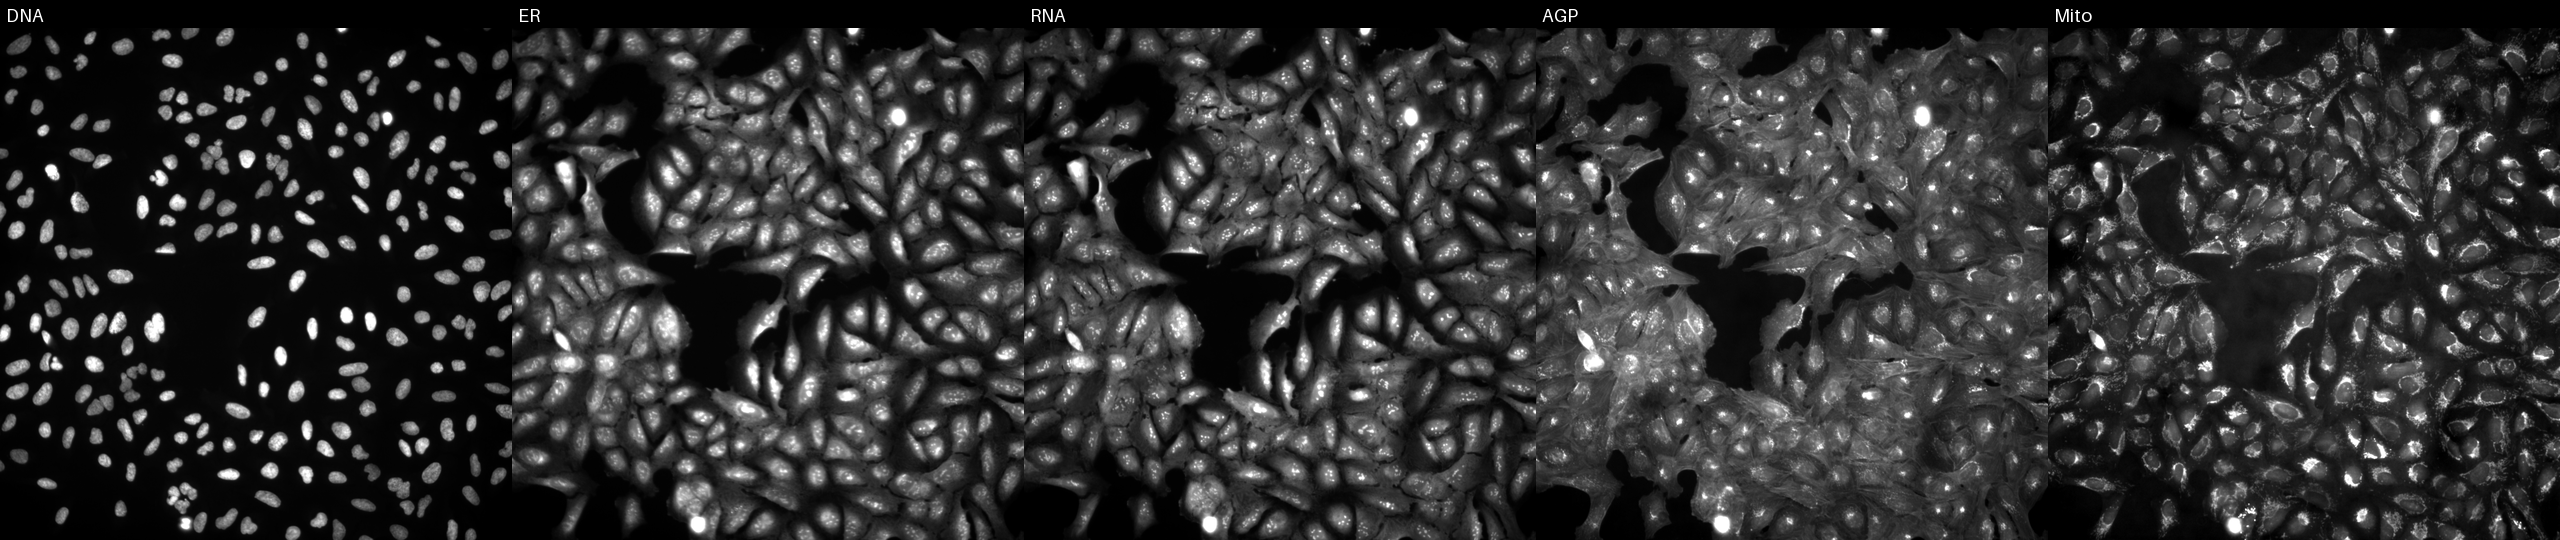
JUMP Cell Painting — ORF plate. U2OS cells in an empty control well (no perturbation). Panels show, left to right, Hoechst 33342, concanavalin A, SYTO 14, phalloidin and WGA, MitoTracker. Source 4, plate BR00123946, well I06.